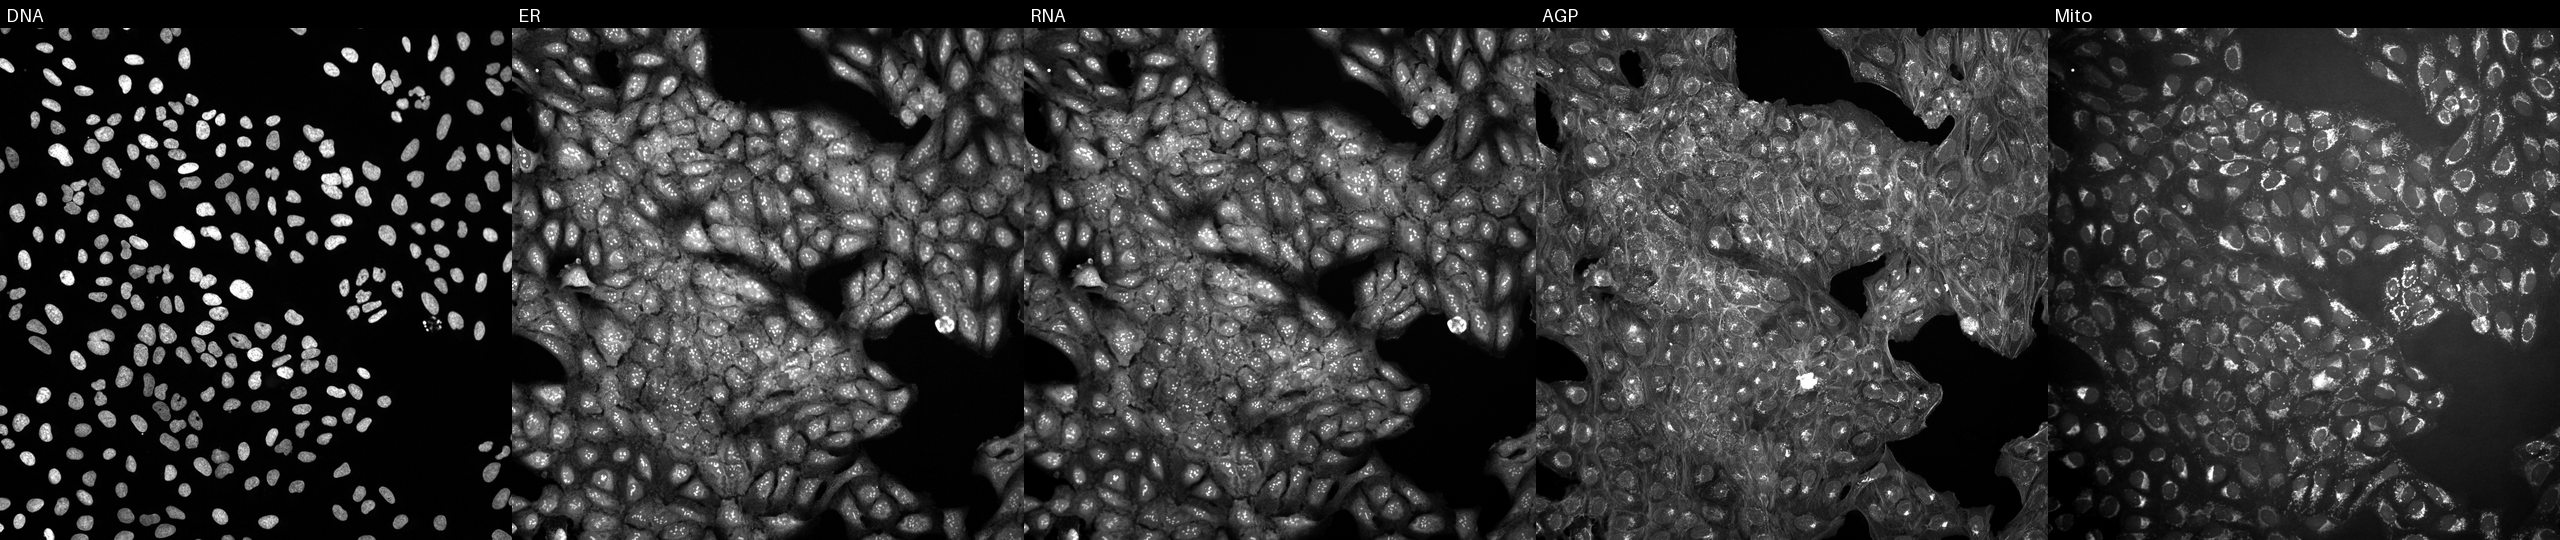
Five-channel Cell Painting image of U2OS cells in an empty control well (no perturbation). Panels show, left to right, DNA (nuclei); ER (endoplasmic reticulum); RNA (nucleoli and cytoplasmic RNA); AGP (actin cytoskeleton, Golgi, and plasma membrane); Mito (mitochondria). Source 10, plate Dest210531-152149, well D14.